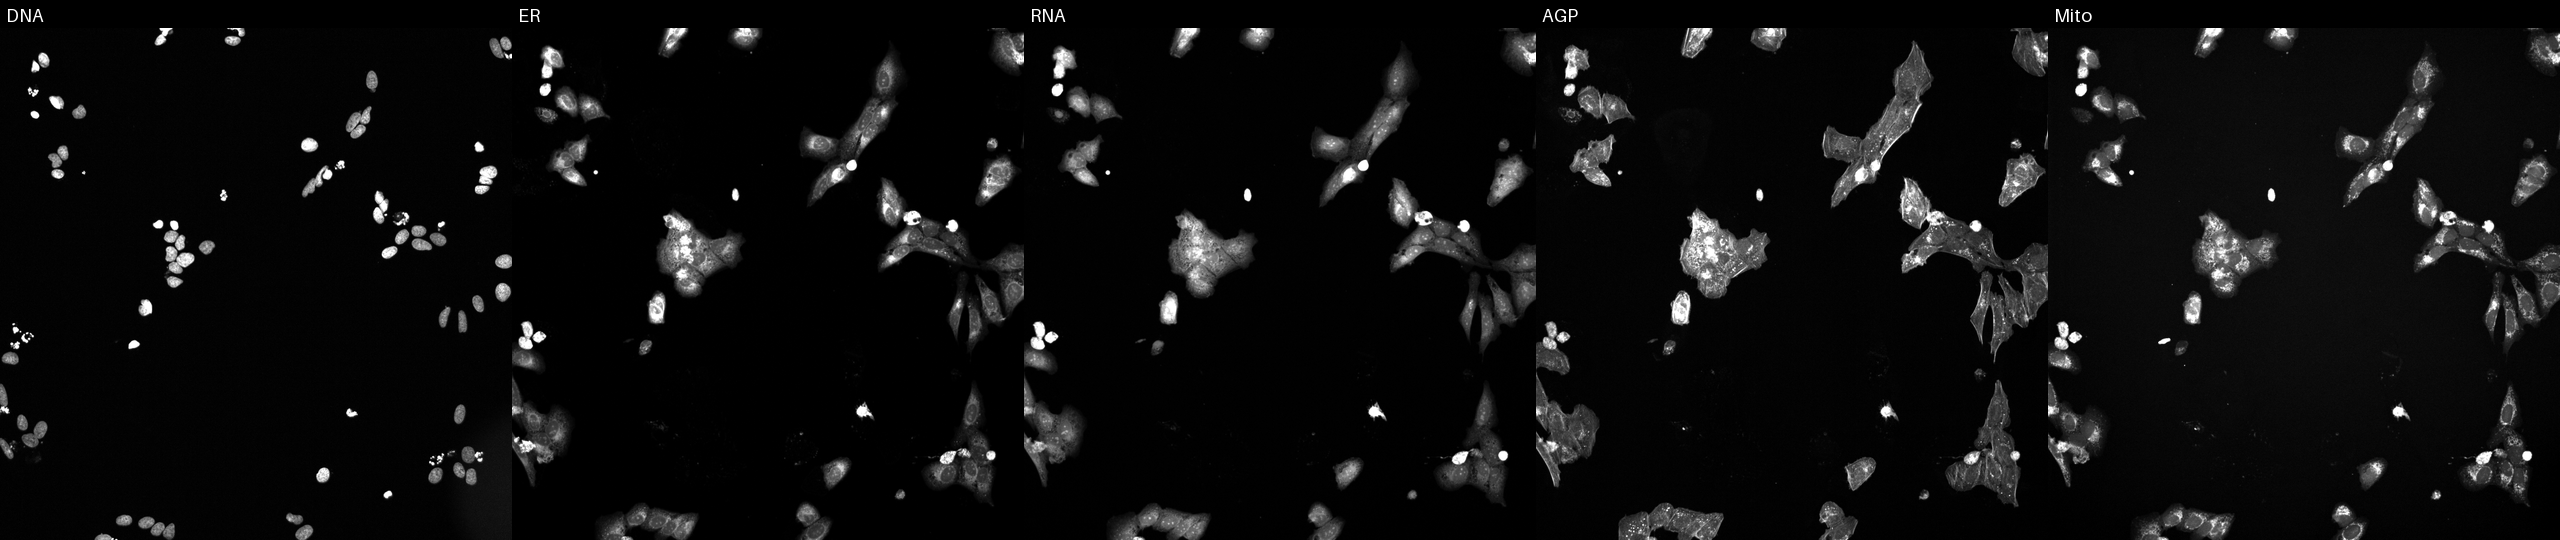
JUMP Cell Painting — TARGET2 plate. U2OS cells perturbed with a small-molecule compound (JUMP id JCP2022_057971). The five panels, left to right, show DNA, ER, RNA, AGP, and Mito. Source 6, plate 110000294901, well K01.